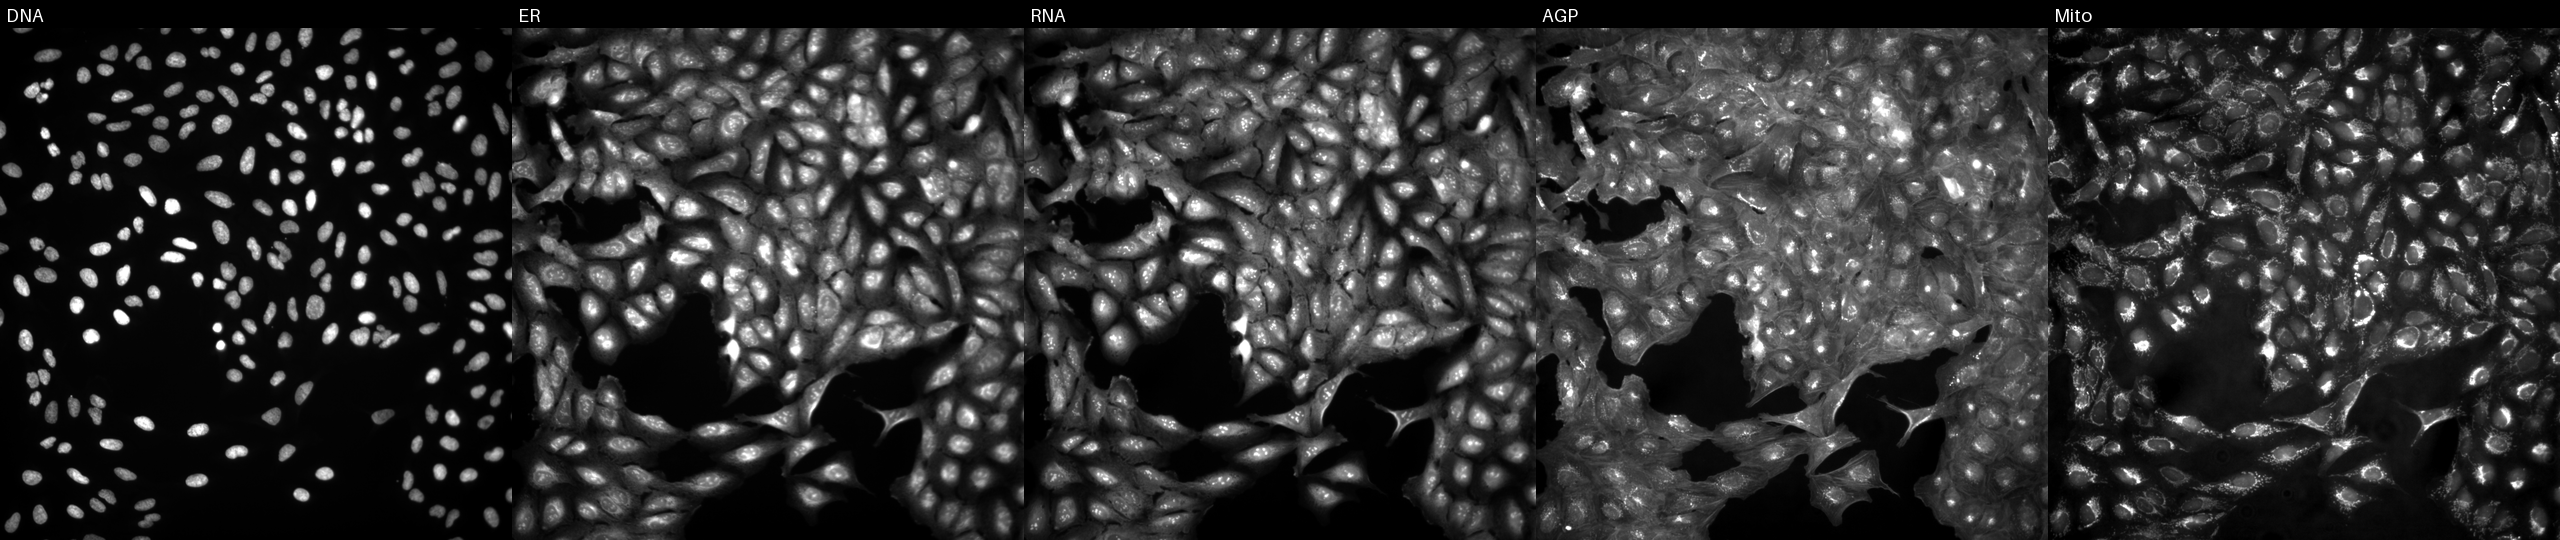
This image strip shows the five Cell Painting channels for a single field of U2OS cells untreated (empty-well control) (JUMP id JCP2022_999999). Channels (left→right): DNA (nuclei); ER (endoplasmic reticulum); RNA (nucleoli and cytoplasmic RNA); AGP (actin cytoskeleton, Golgi, and plasma membrane); Mito (mitochondria).